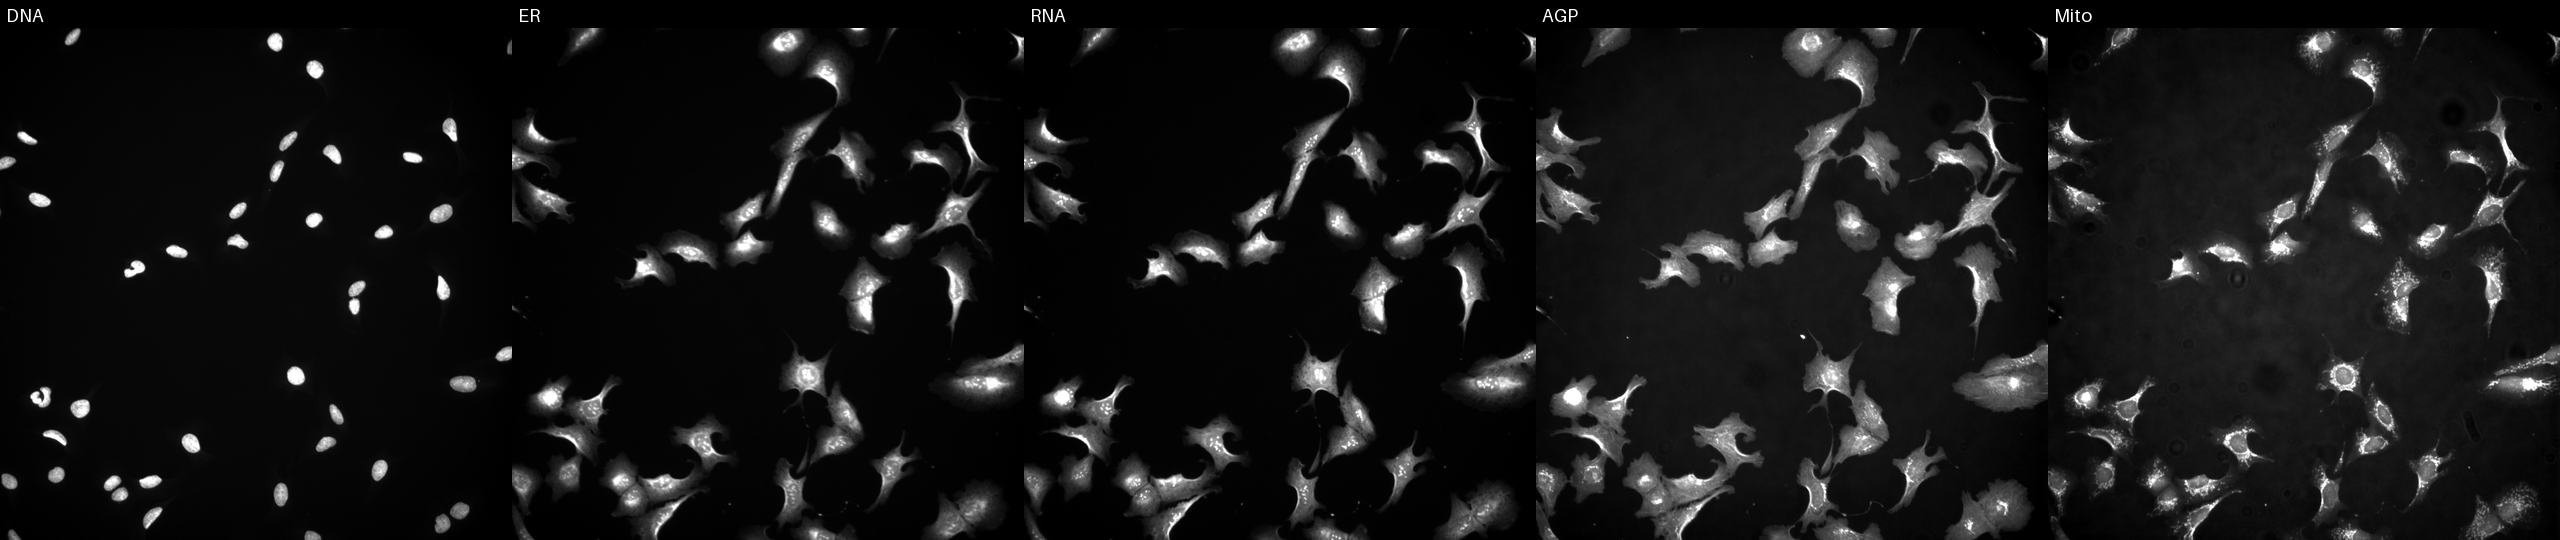
Five-channel Cell Painting image of U2OS cells overexpressing DYNLRB1 via ORF transduction. The five panels, left to right, show DNA, ER, RNA, AGP, and Mito.